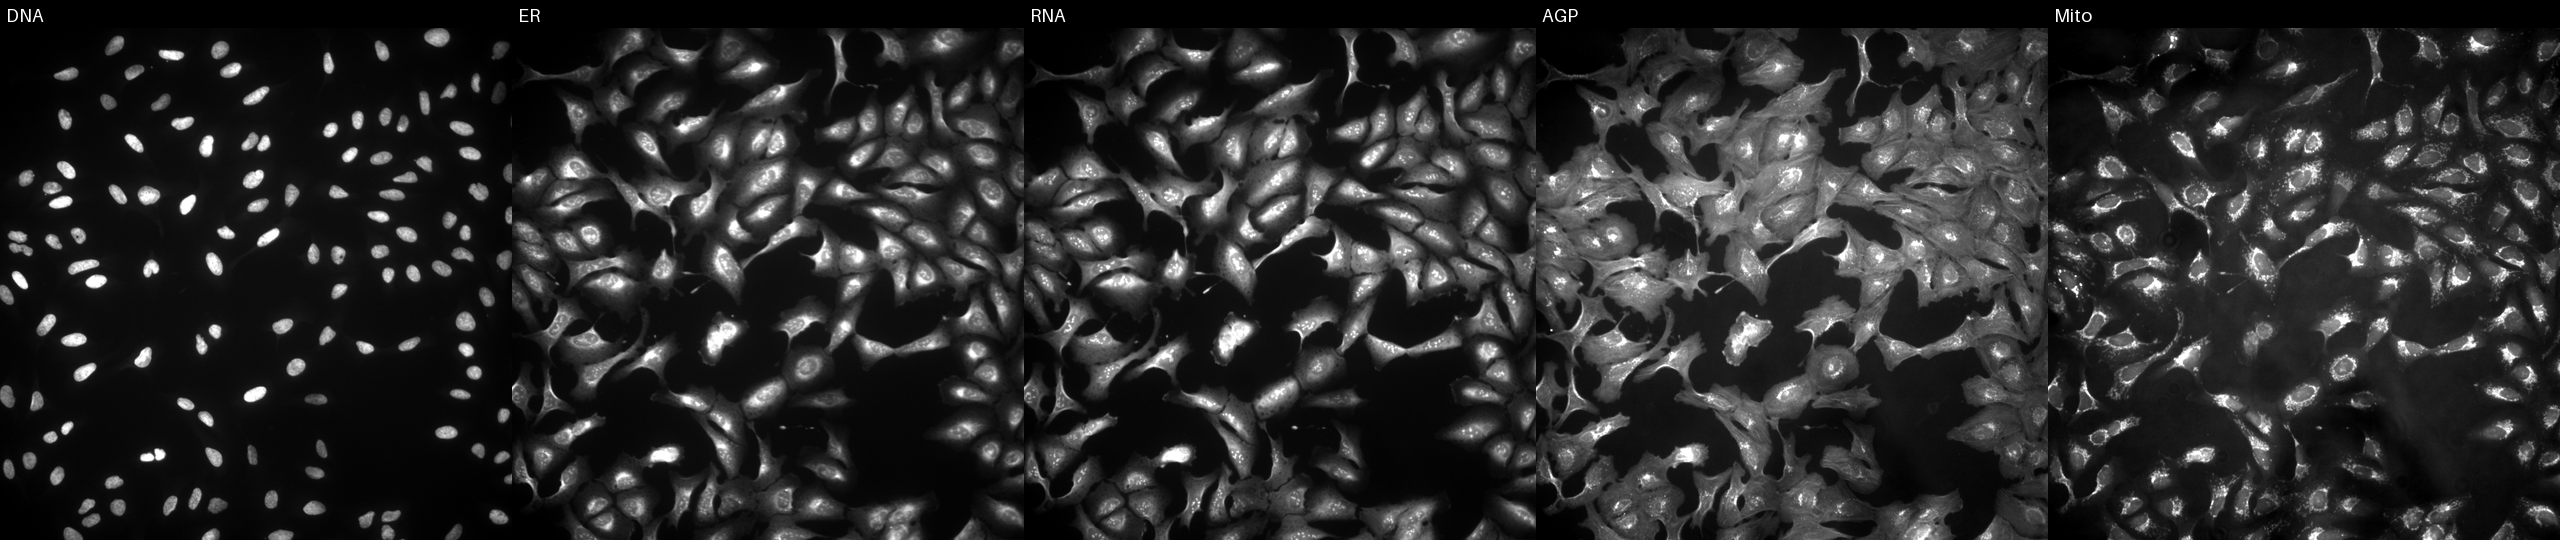
JUMP Cell Painting — ORF plate. U2OS cells expressing BFP (ORF negative control). Channels (left→right): Hoechst 33342, concanavalin A, SYTO 14, phalloidin and WGA, MitoTracker. Source 4, plate BR00123506, well H24.